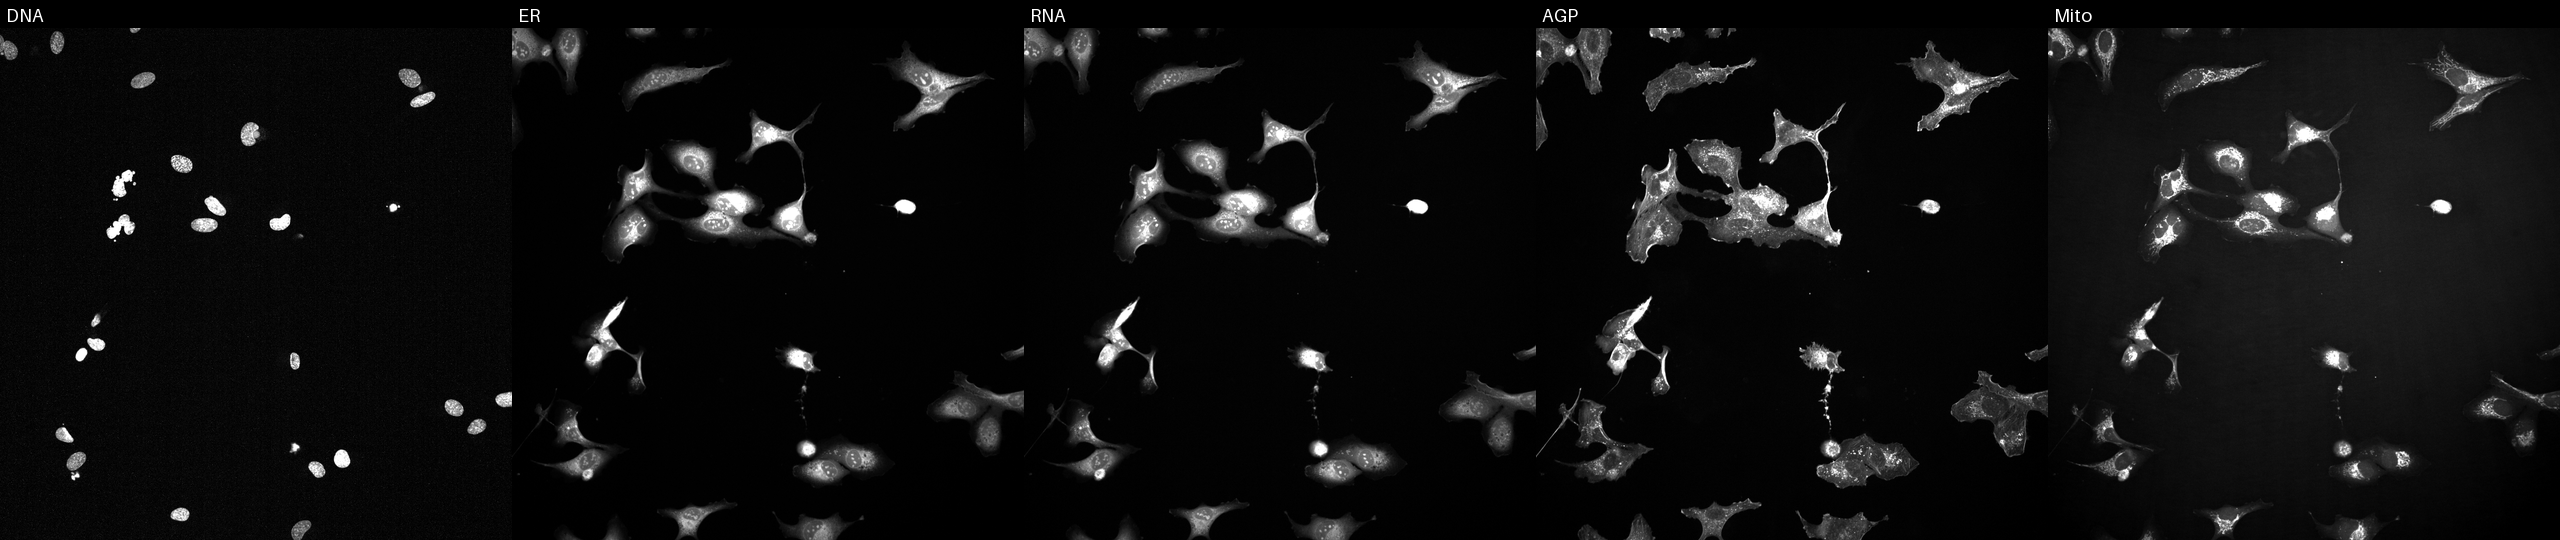
Panels show, left to right, Hoechst 33342, concanavalin A, SYTO 14, phalloidin and WGA, MitoTracker. U2OS osteosarcoma cells treated with a small-molecule compound (InChIKey XQVVPGYIWAGRNI-UHFFFAOYSA-N) (JUMP id JCP2022_105442). Cell Painting assay, JUMP-CP dataset.